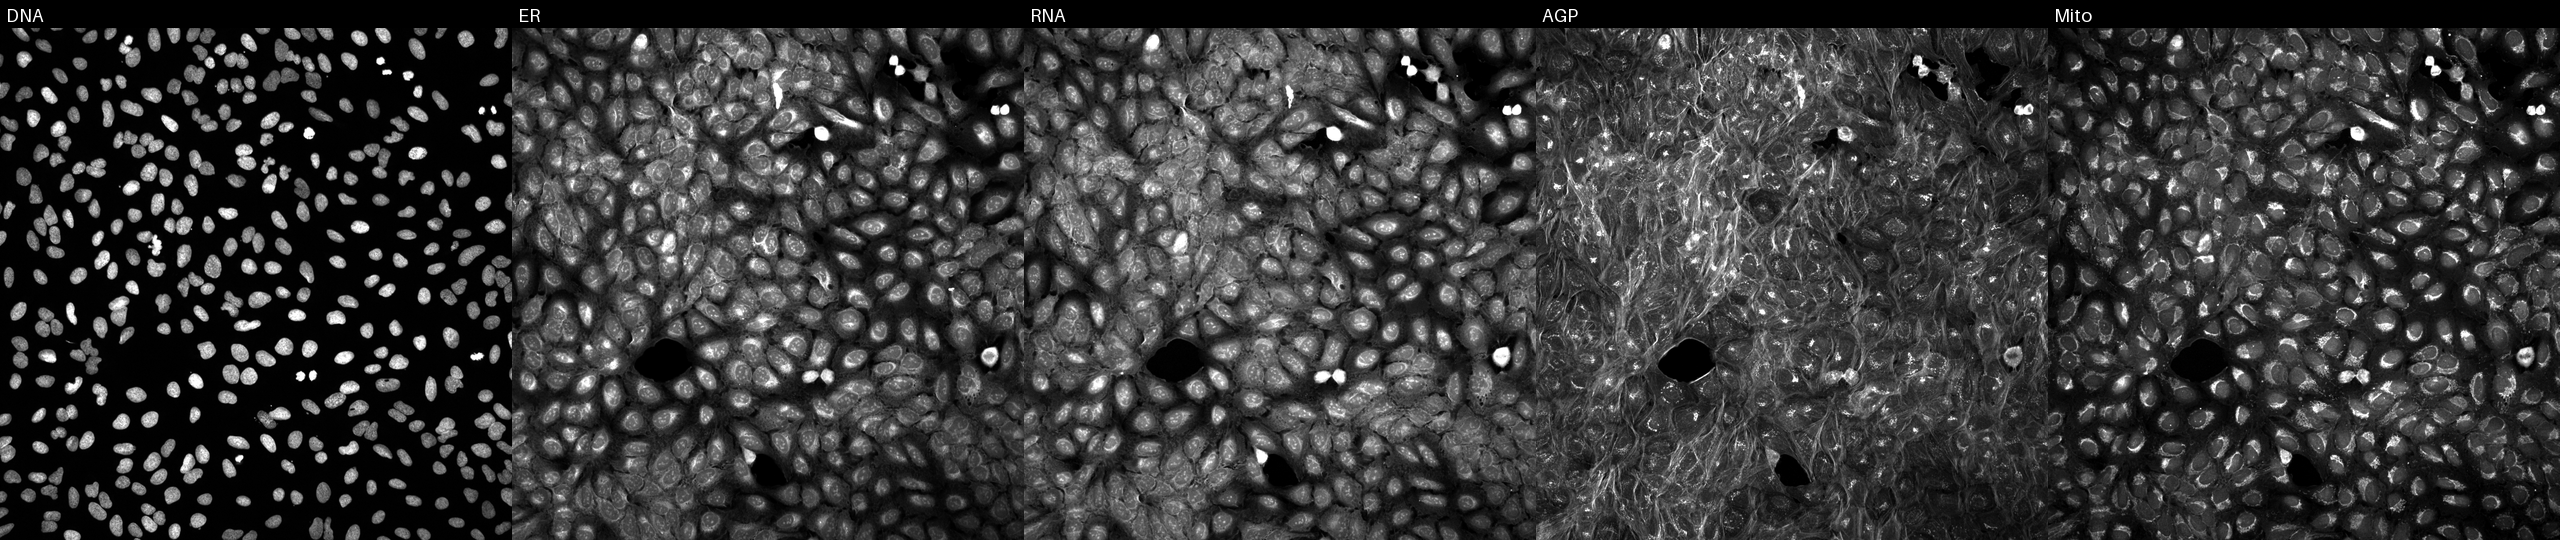
The five panels, left to right, show DNA, ER, RNA, AGP, and Mito. U2OS osteosarcoma cells exposed to a small-molecule compound (JUMP id JCP2022_042354). Cell Painting assay, JUMP-CP dataset.